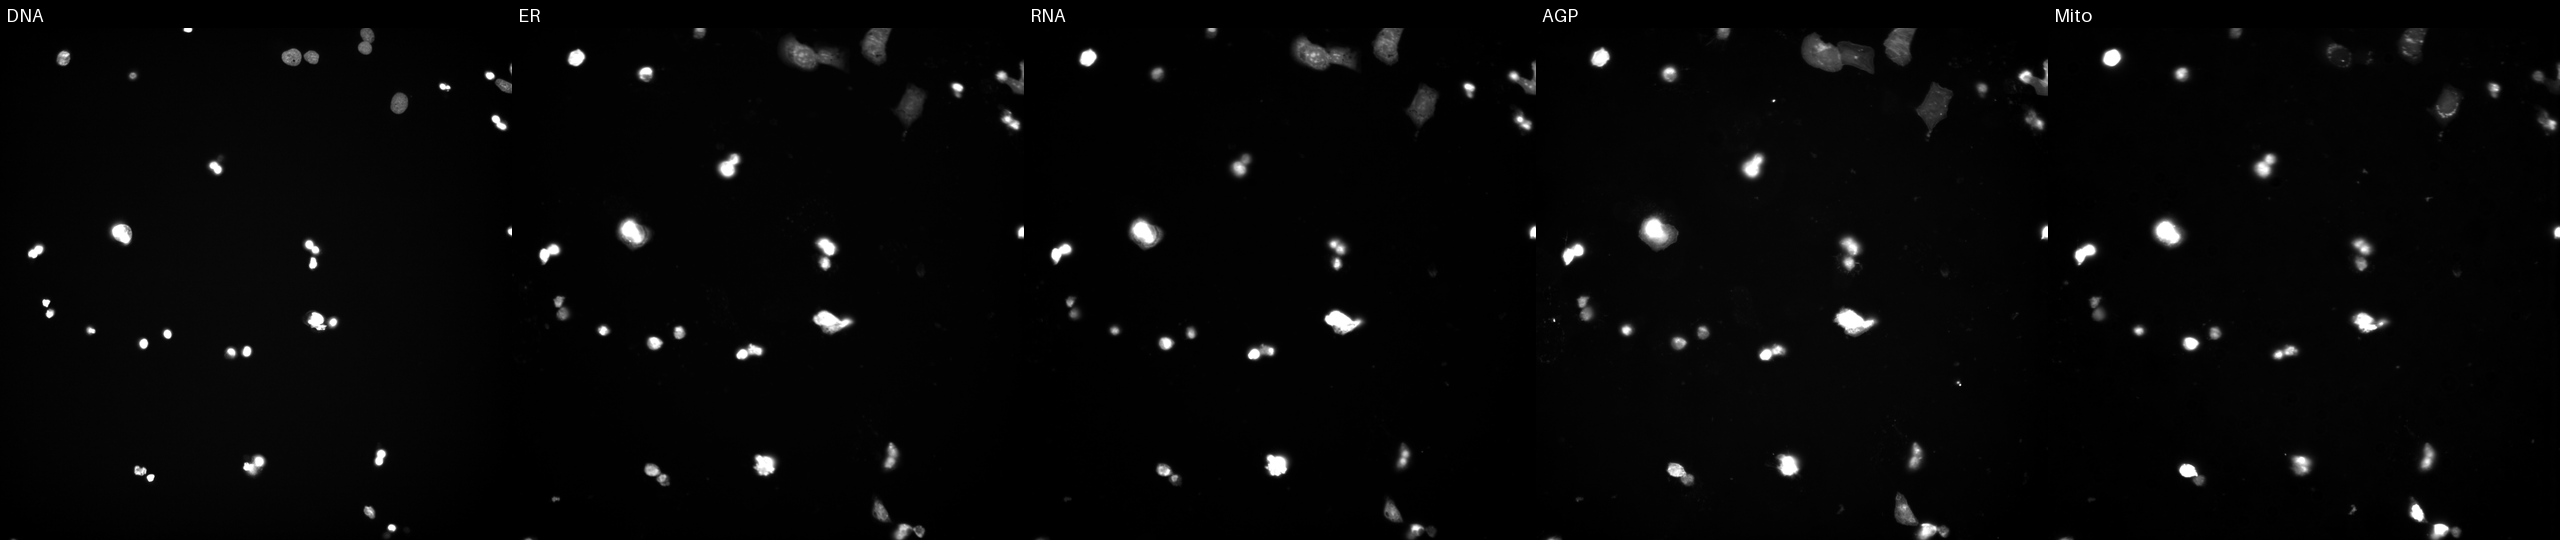
JUMP Cell Painting — TARGET2 plate. U2OS cells exposed to a small-molecule compound (InChIKey NQQBNZBOOHHVQP-UHFFFAOYSA-N) (JUMP id JCP2022_060734). Panels show, left to right, DNA, ER, RNA, AGP, and Mito. Source 3, plate JCPQC051, well F16.